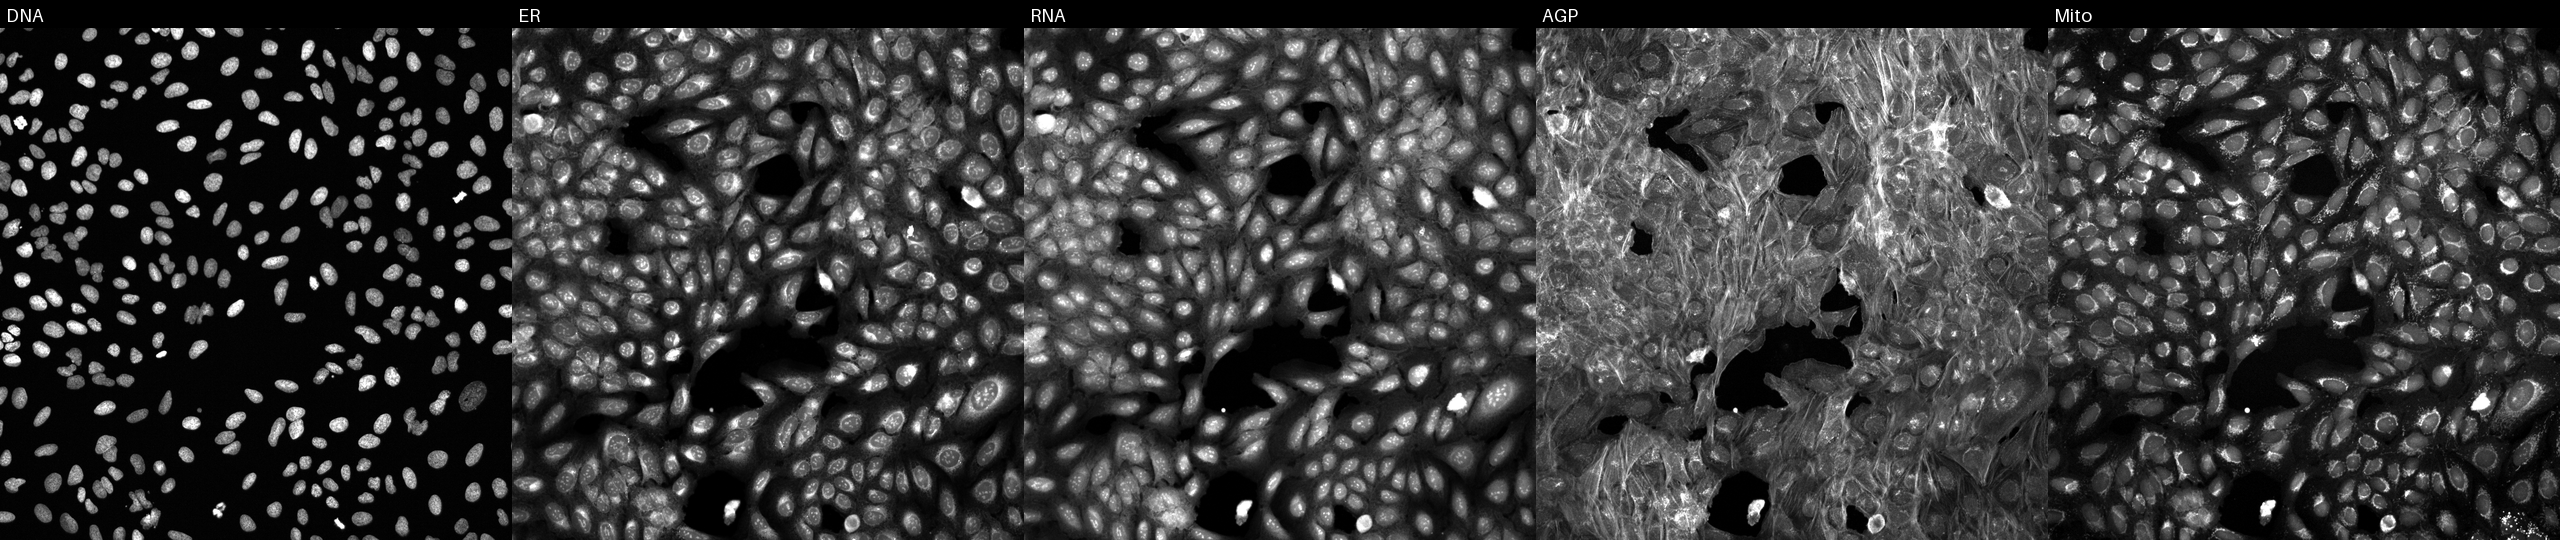
High-content fluorescence microscopy (Cell Painting). Cell line: U2OS. Perturbation: exposed to DMSO alone as a negative control (JUMP id JCP2022_033924). Channels (left→right): DNA, ER, RNA, AGP, and Mito. Source 6, plate 110000294901, well N07.